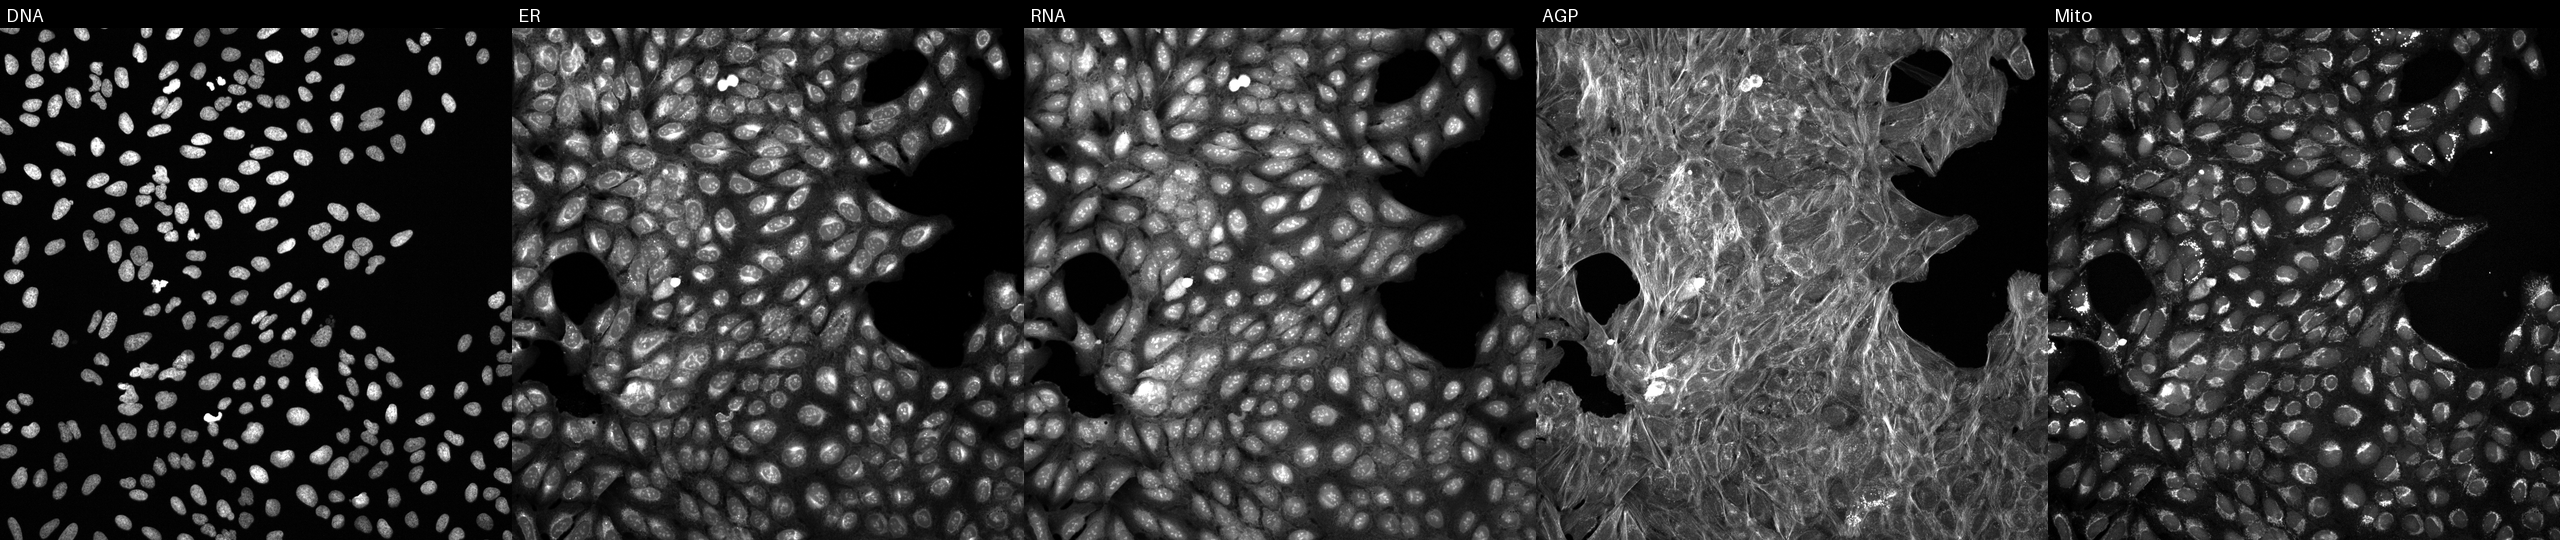
Five-channel Cell Painting image of U2OS cells treated with a small-molecule compound (JUMP id JCP2022_094496). The five panels, left to right, show DNA (nuclei); ER (endoplasmic reticulum); RNA (nucleoli and cytoplasmic RNA); AGP (actin cytoskeleton, Golgi, and plasma membrane); Mito (mitochondria).